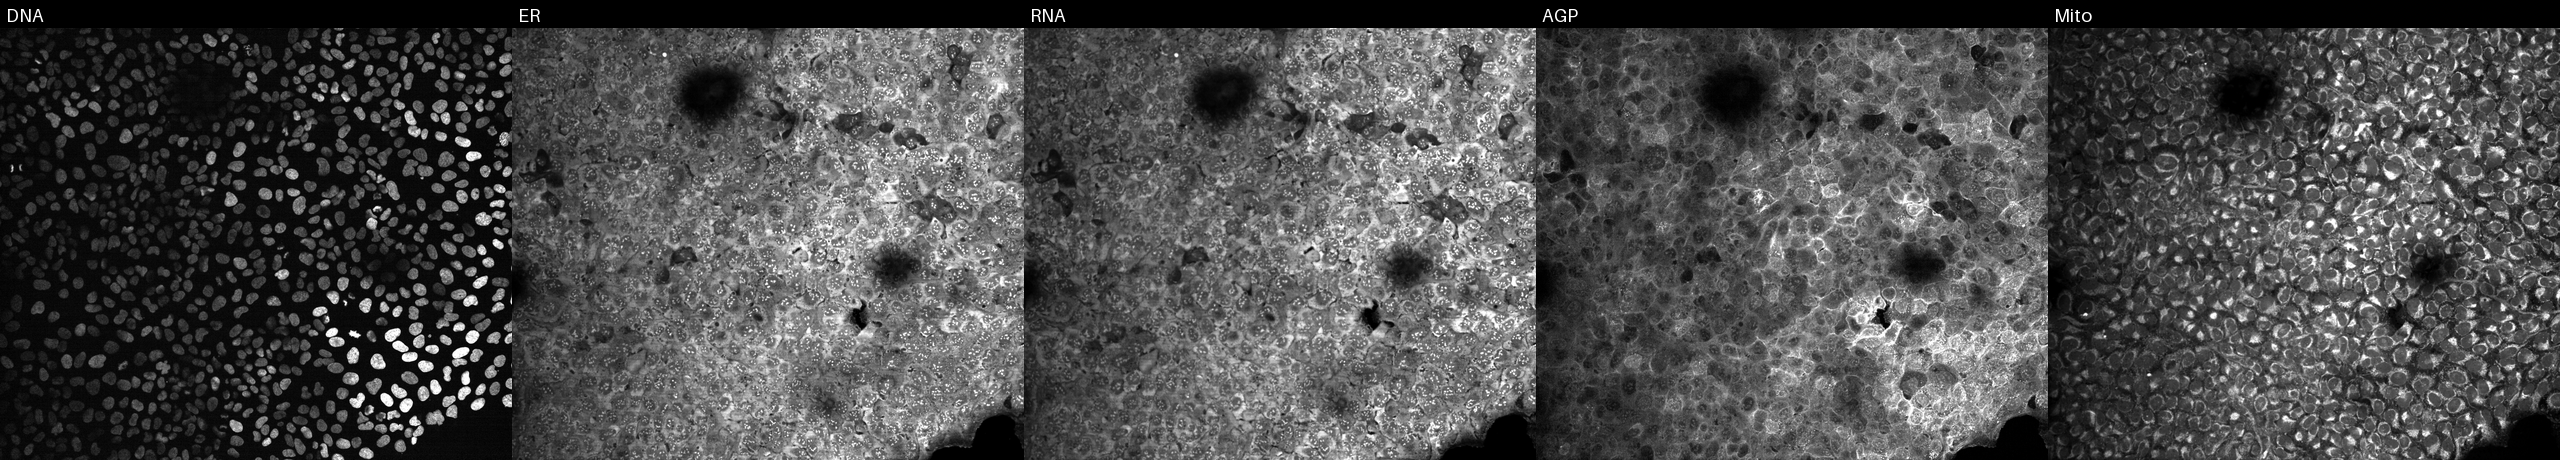
JUMP Cell Painting — CRISPR plate. U2OS cells treated with LY2109761 (positive-control compound). From left to right: Hoechst 33342, concanavalin A, SYTO 14, phalloidin and WGA, MitoTracker.